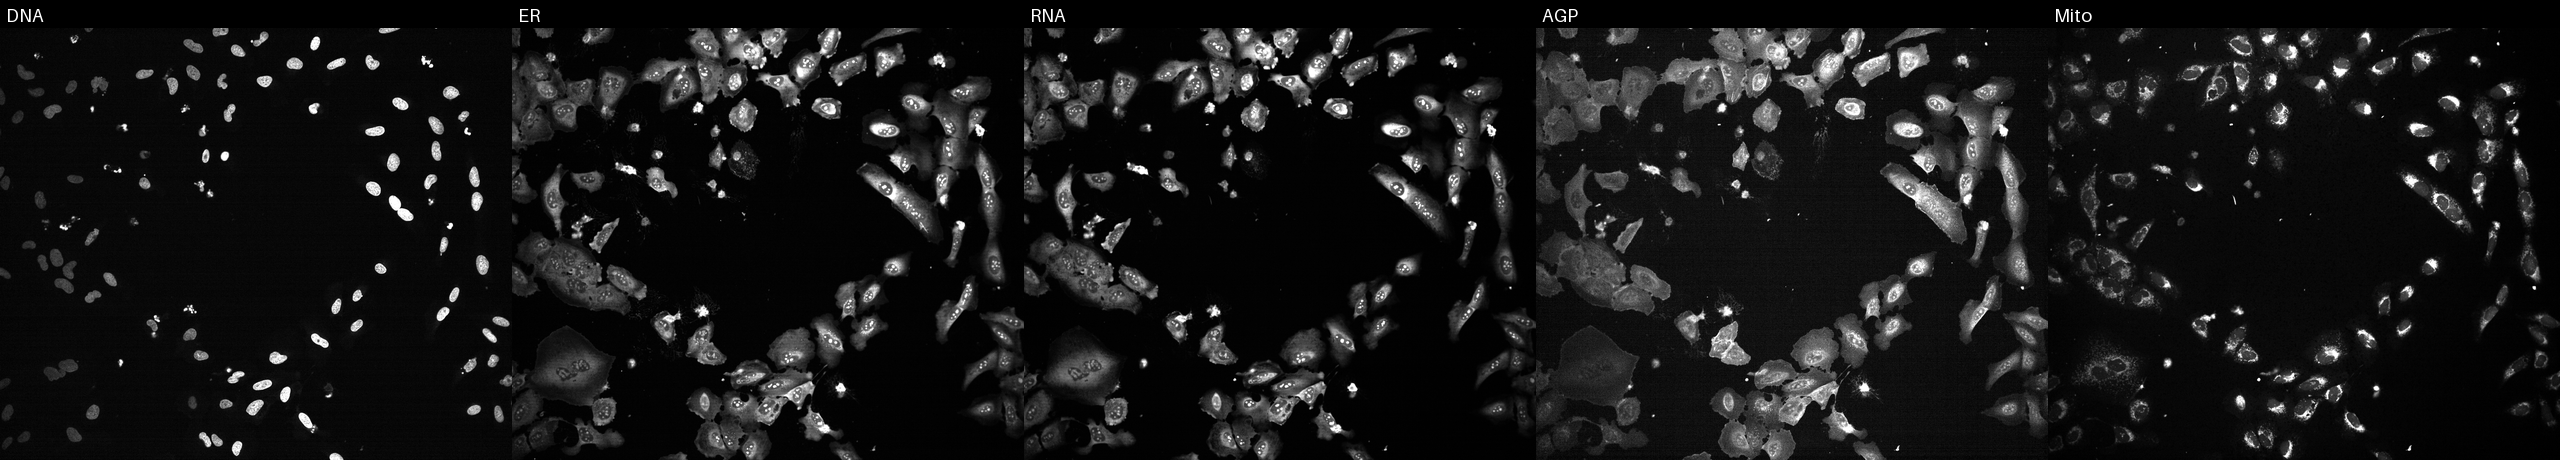
High-content fluorescence microscopy (Cell Painting). Cell line: U2OS. Perturbation: exposed to the positive-control compound TC-S-7004. Channels (left→right): DNA, ER, RNA, AGP, and Mito. Source 13, plate CP-CC9-R3-01, well P01.